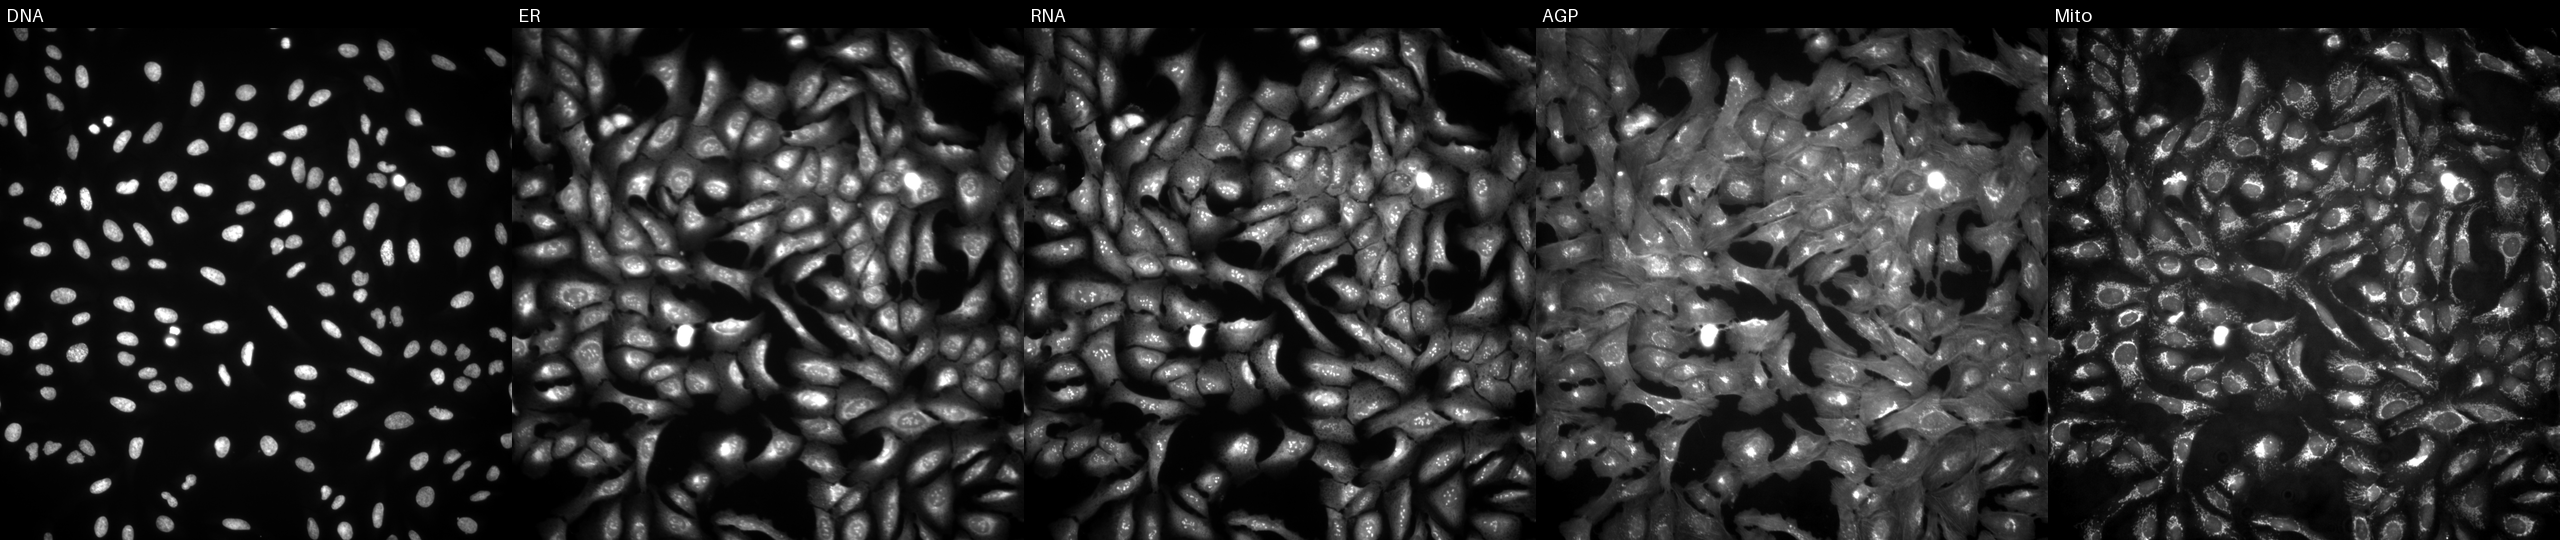
This image strip shows the five Cell Painting channels for a single field of U2OS cells with RPS27L overexpressed (ORF) (JUMP id JCP2022_907675). Channels (left→right): DNA, ER, RNA, AGP, and Mito.